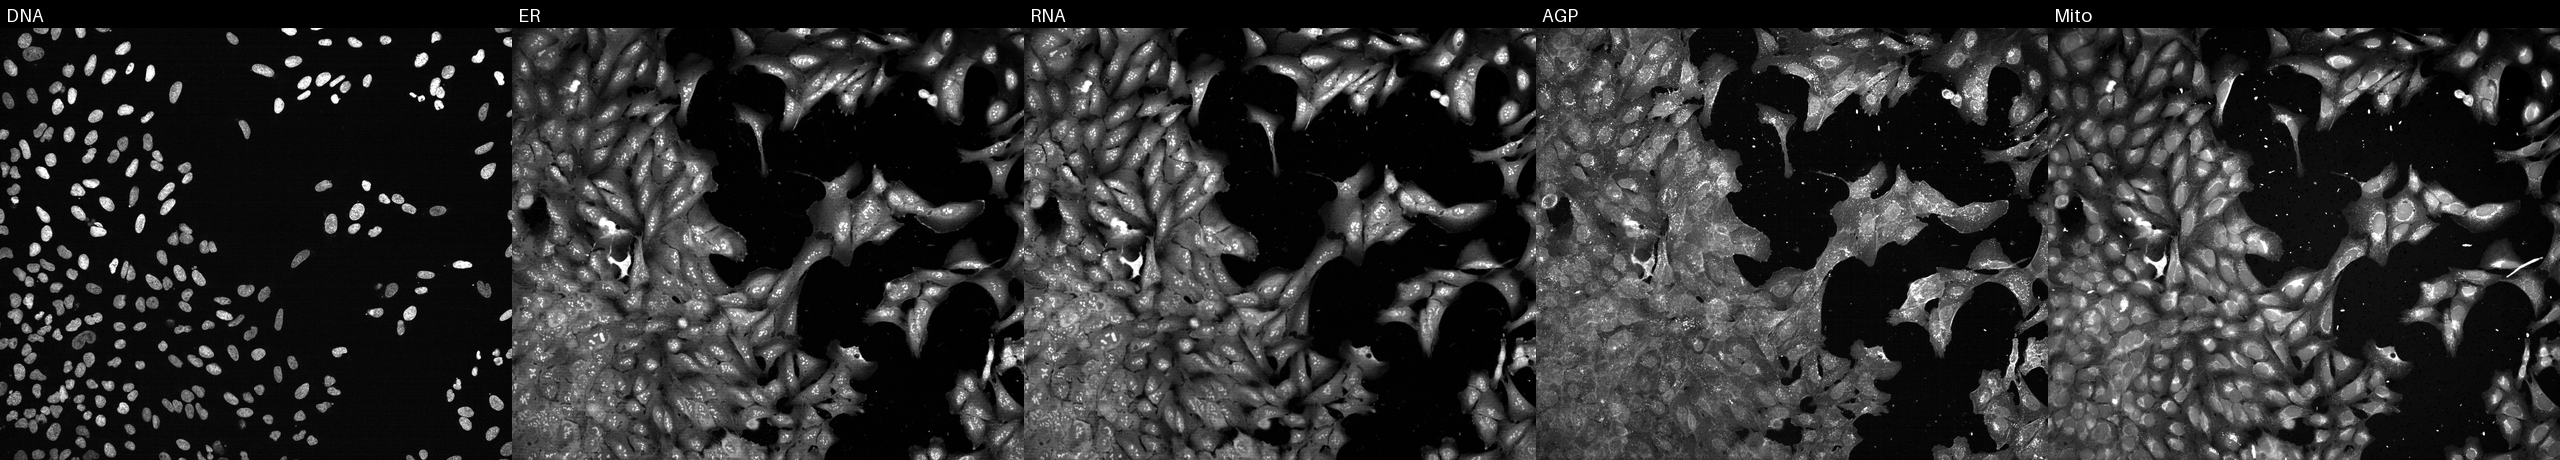
High-content fluorescence microscopy (Cell Painting). Cell line: U2OS. Perturbation: with ACTN1 knocked out by CRISPR. Panels show, left to right, DNA (nuclei); ER (endoplasmic reticulum); RNA (nucleoli and cytoplasmic RNA); AGP (actin cytoskeleton, Golgi, and plasma membrane); Mito (mitochondria). Source 13, plate CP-CC9-R1-01, well G06.